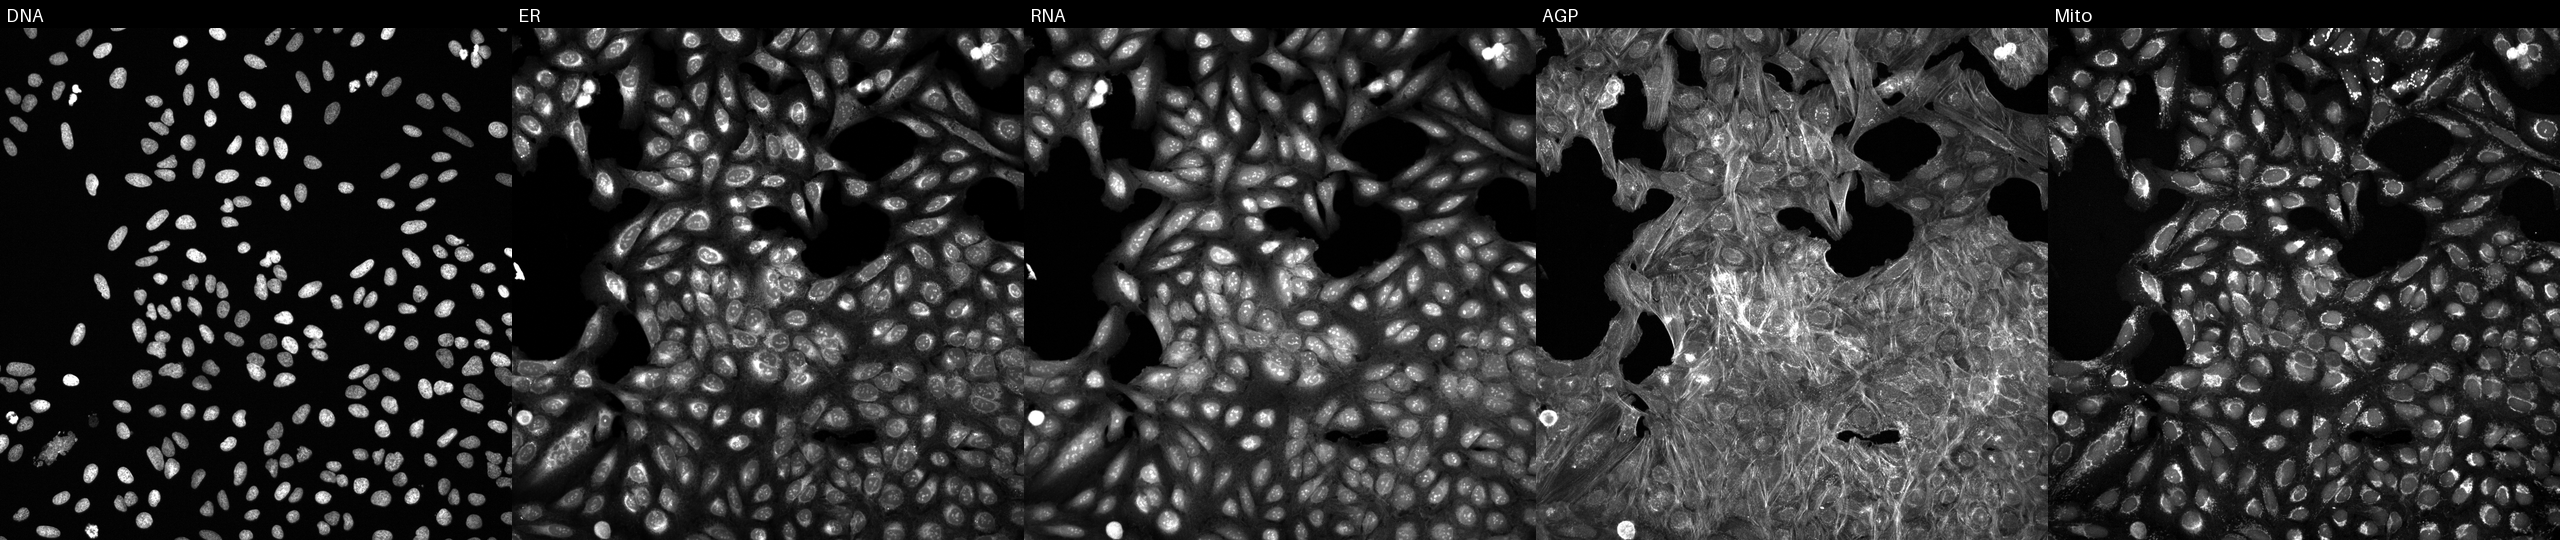
High-content fluorescence microscopy (Cell Painting). Cell line: U2OS. Perturbation: perturbed with a small-molecule compound (InChIKey WLBUICQBNZXIDJ-UHFFFAOYSA-N). Panels show, left to right, DNA, ER, RNA, AGP, and Mito.